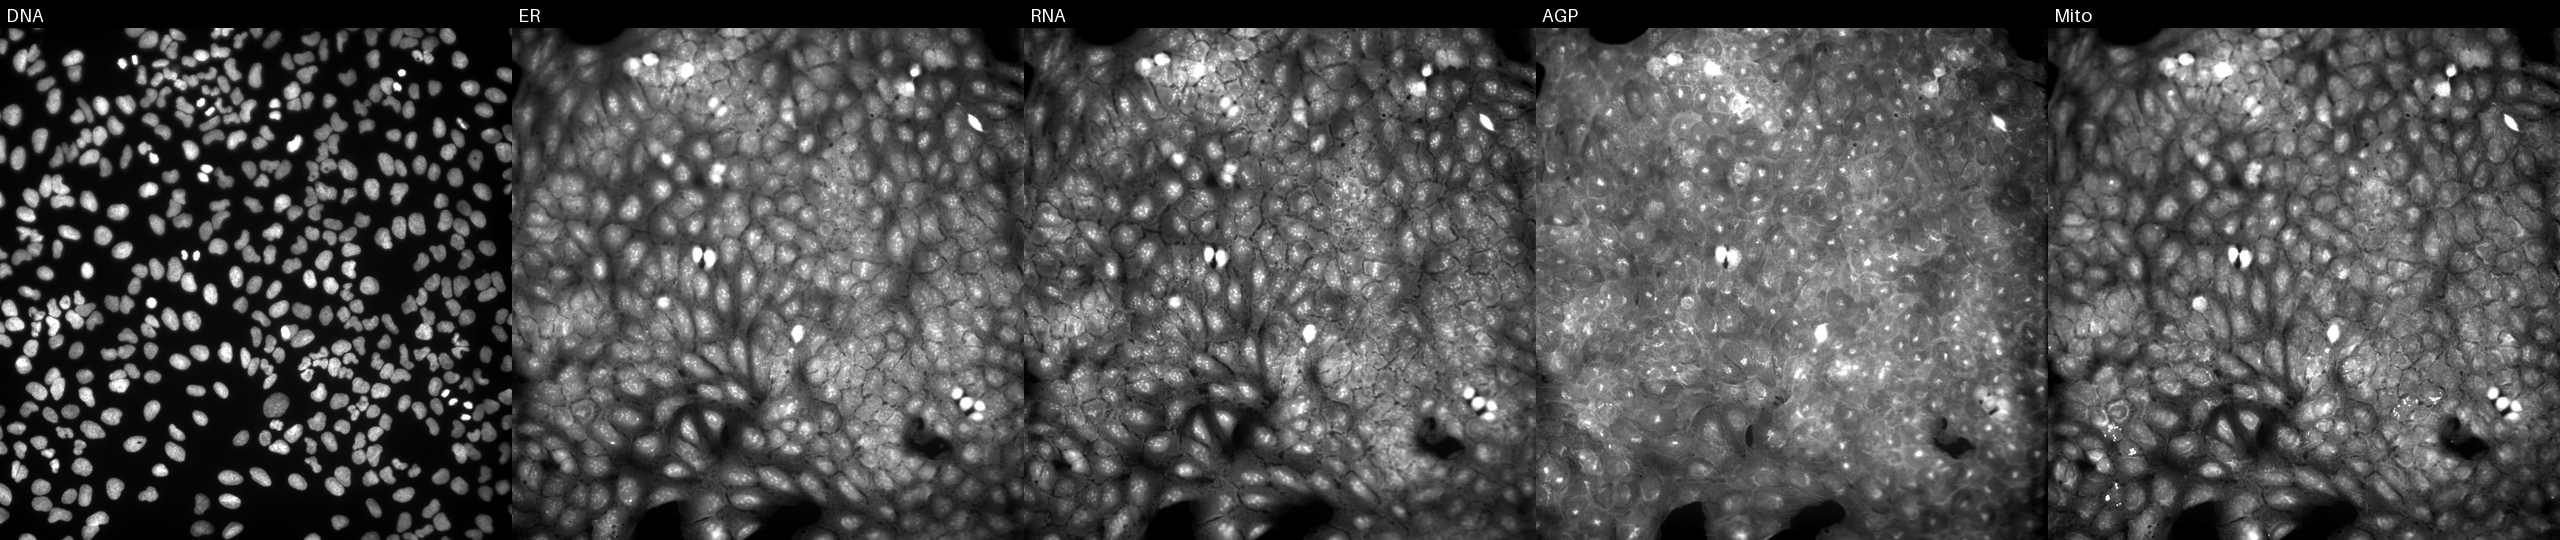
U2OS cells, Cell Painting assay, perturbed with a small-molecule compound (InChIKey BNAKPPPZDCTKKW-UHFFFAOYSA-N) [SMILES: CCCN(c1ccc(C(=O)OC)cc1)S(=O)(=O)c1ccccc1] (JUMP id JCP2022_007376). From left to right: Hoechst 33342, concanavalin A, SYTO 14, phalloidin and WGA, MitoTracker. Each panel is percentile-stretched 16-bit fluorescence.